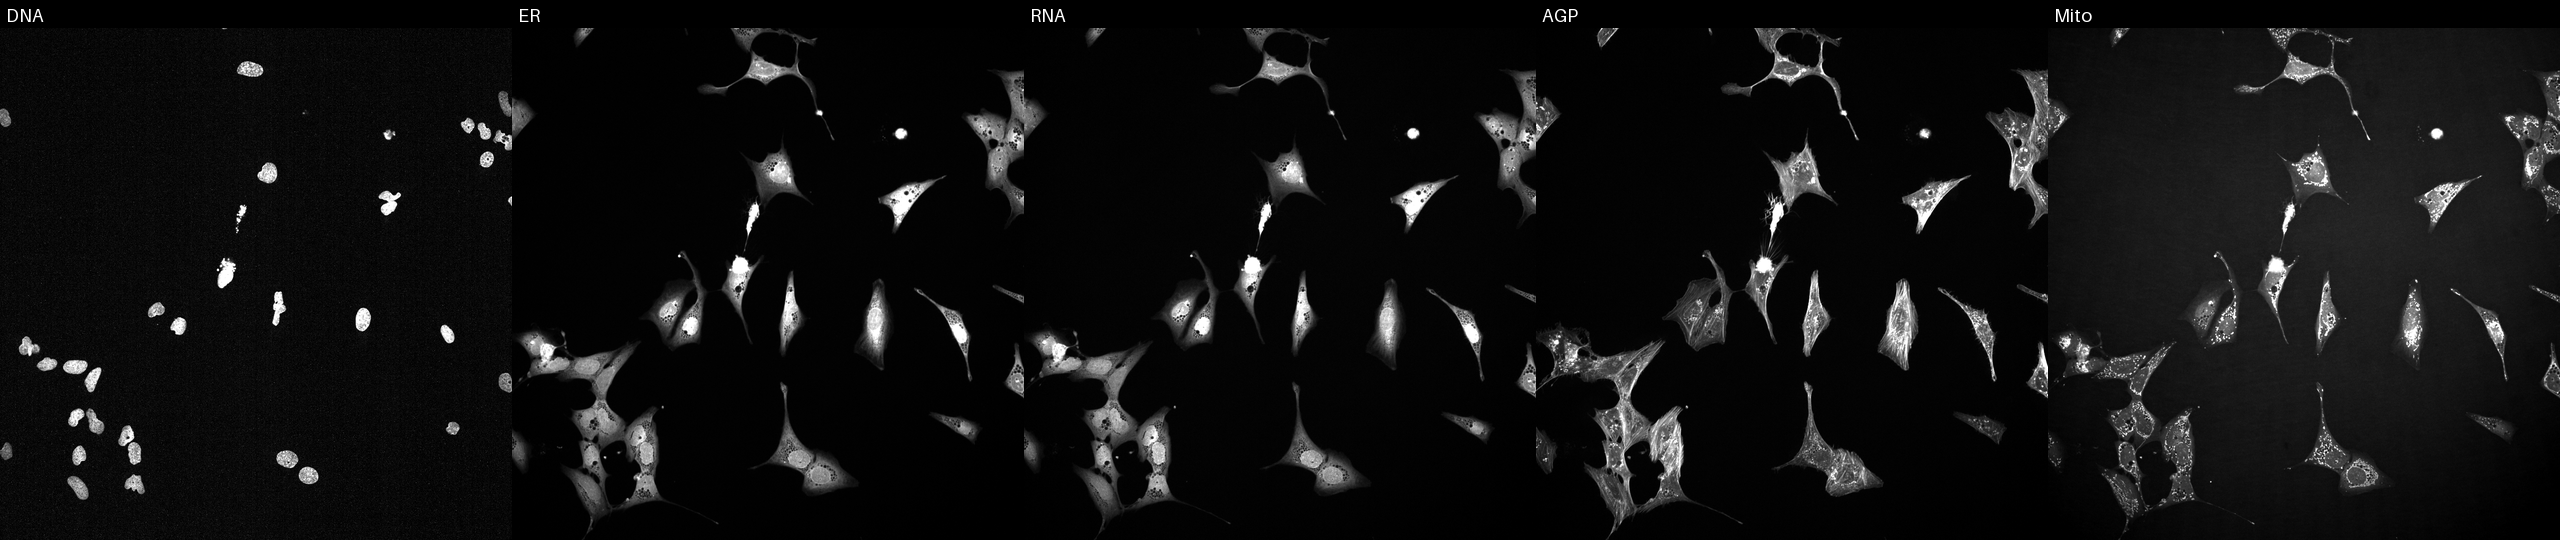
U2OS cells, Cell Painting assay, exposed to a small-molecule compound (InChIKey XLSYZSRXVVCHLS-UHFFFAOYSA-N) [SMILES: COCCN1CCN(Cc2ccc(-c3[nH]nc4c3C(=O)c3c(NC(=O)NN5CCOCC5)cccc3-4)cc2)CC1] (JUMP id JCP2022_104437). Channels (left→right): Hoechst 33342, concanavalin A, SYTO 14, phalloidin and WGA, MitoTracker. Each panel is percentile-stretched 16-bit fluorescence. Source 2, plate 1053600674, well H11.